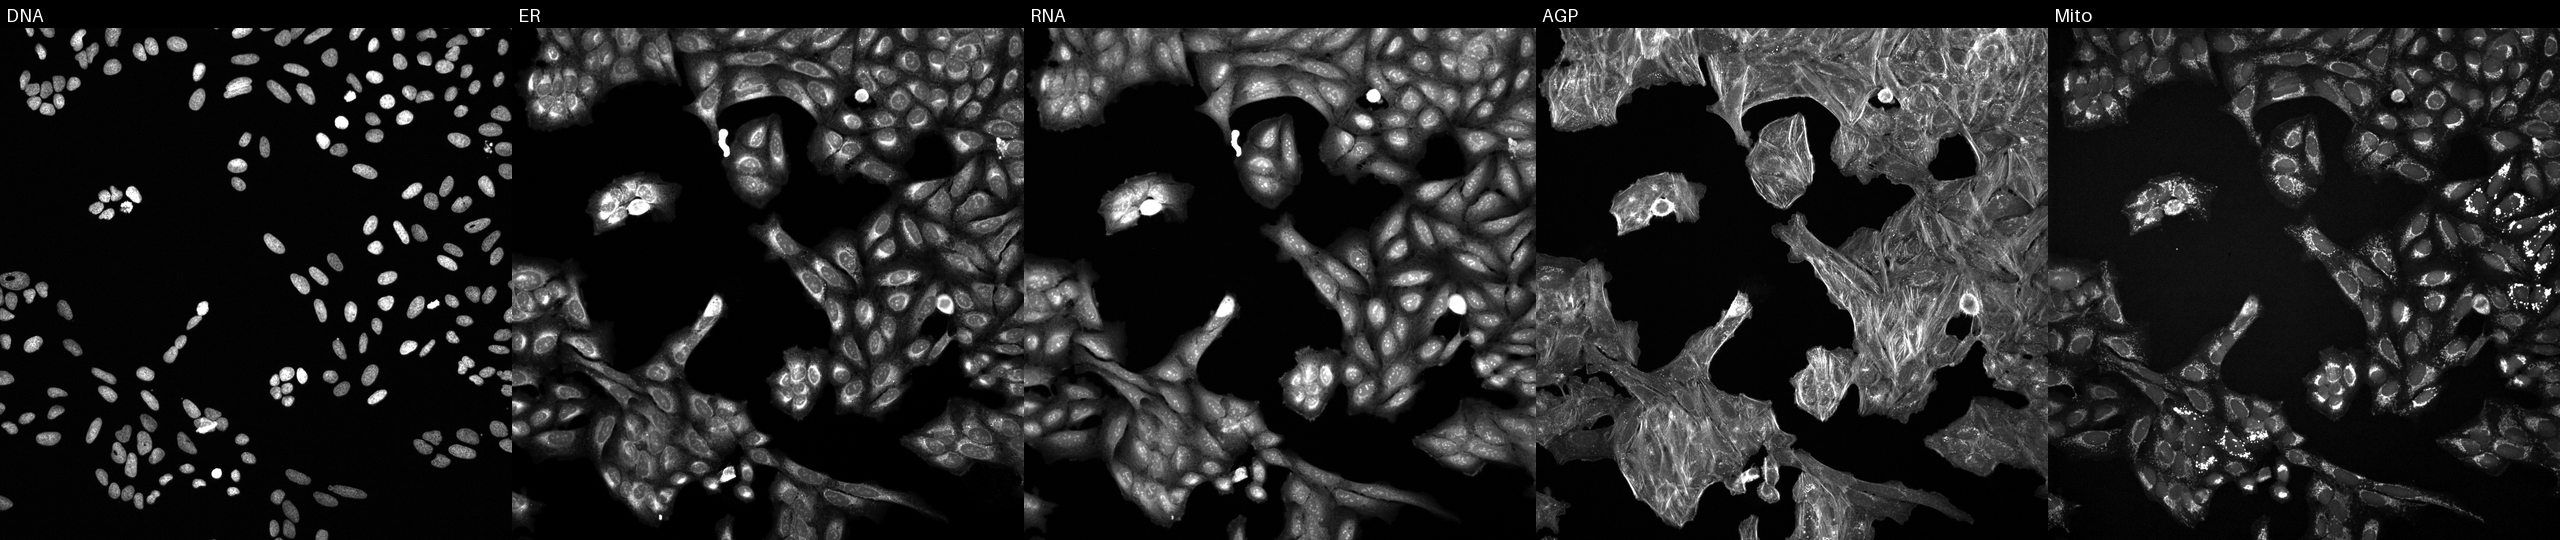
High-content fluorescence microscopy (Cell Painting). Cell line: U2OS. Perturbation: treated with a small-molecule compound (InChIKey DMWVGXGXHPOEPT-UHFFFAOYSA-N). Channels (left→right): DNA (nuclei); ER (endoplasmic reticulum); RNA (nucleoli and cytoplasmic RNA); AGP (actin cytoskeleton, Golgi, and plasma membrane); Mito (mitochondria). Source 6, plate 110000293081, well E02.